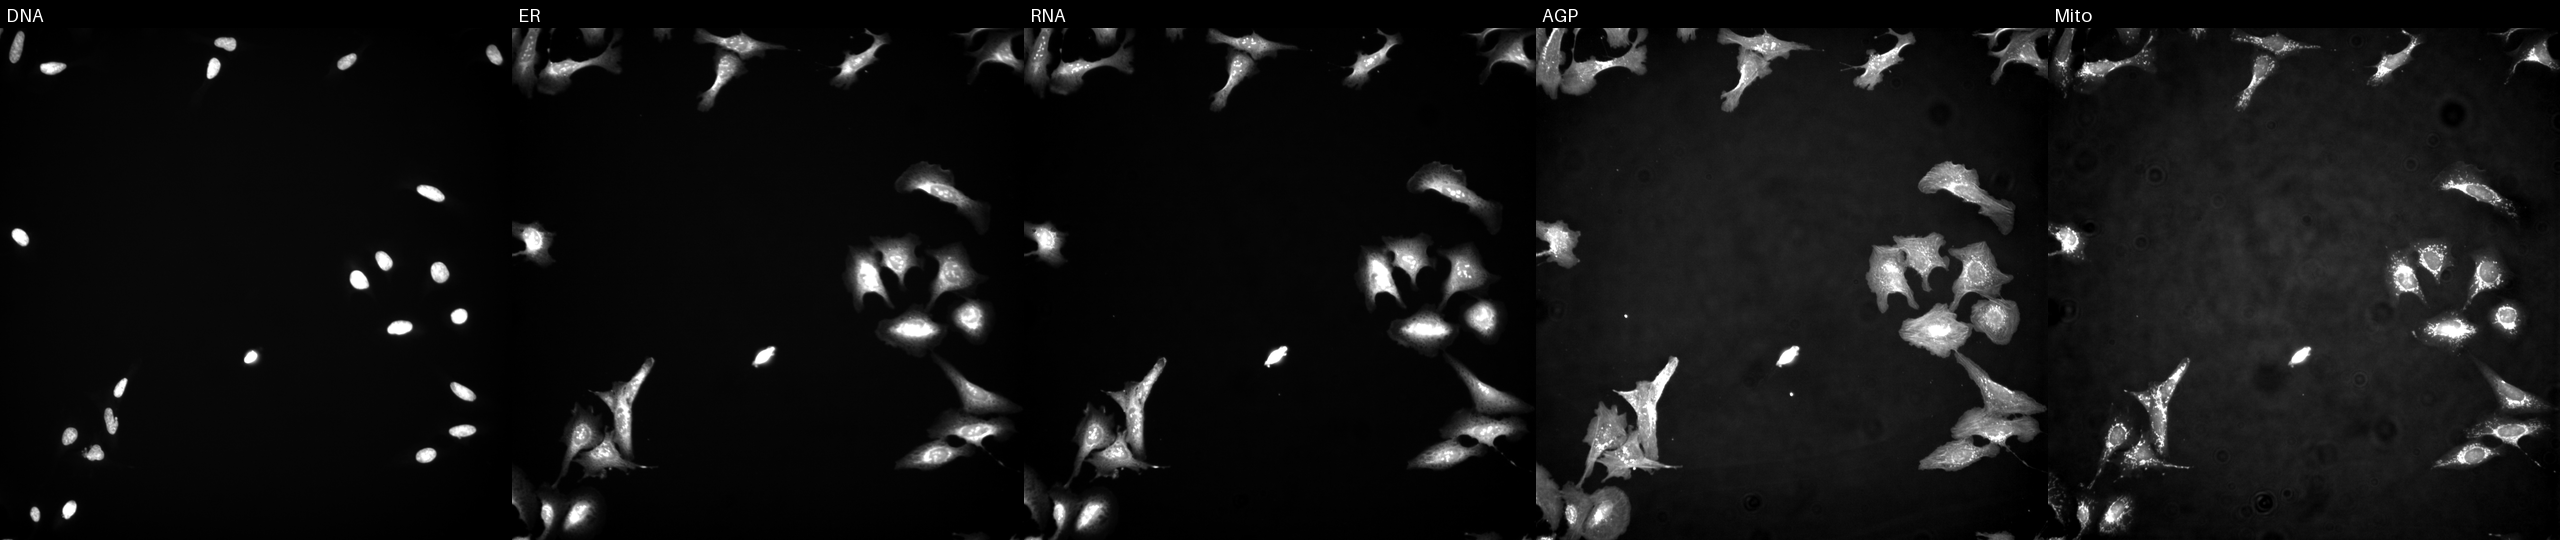
High-content fluorescence microscopy (Cell Painting). Cell line: U2OS. Perturbation: transduced with an ORF construct for NUP62. Panels show, left to right, Hoechst 33342, concanavalin A, SYTO 14, phalloidin and WGA, MitoTracker.